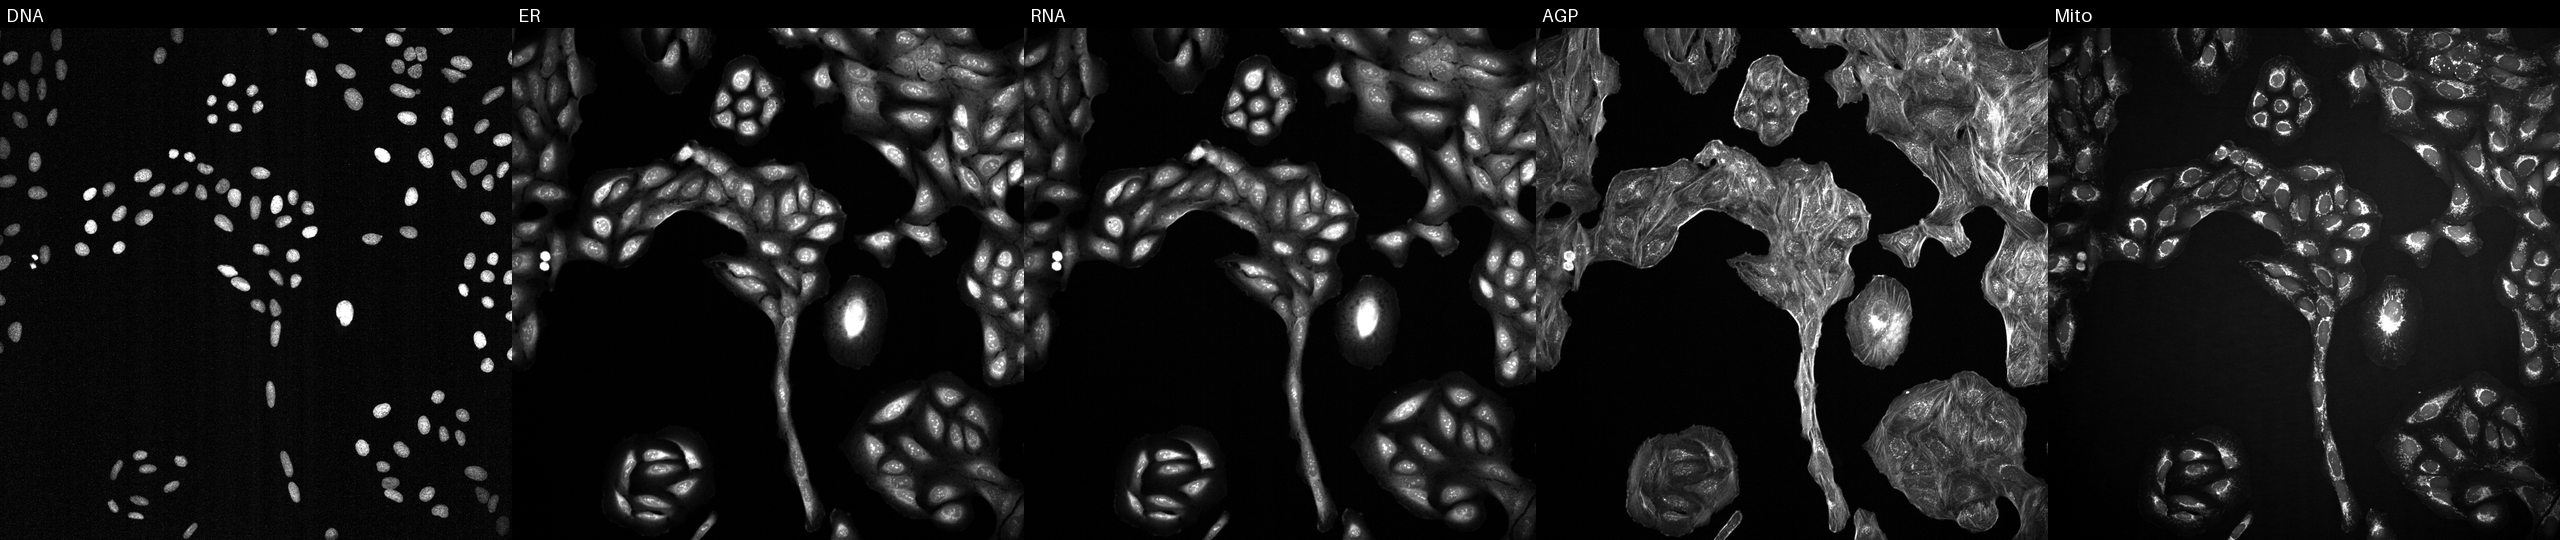
U2OS cells, Cell Painting assay, perturbed with a small-molecule compound (InChIKey ZYGHJZDHTFUPRJ-UHFFFAOYSA-N). Panels show, left to right, DNA (nuclei); ER (endoplasmic reticulum); RNA (nucleoli and cytoplasmic RNA); AGP (actin cytoskeleton, Golgi, and plasma membrane); Mito (mitochondria). Each panel is percentile-stretched 16-bit fluorescence.